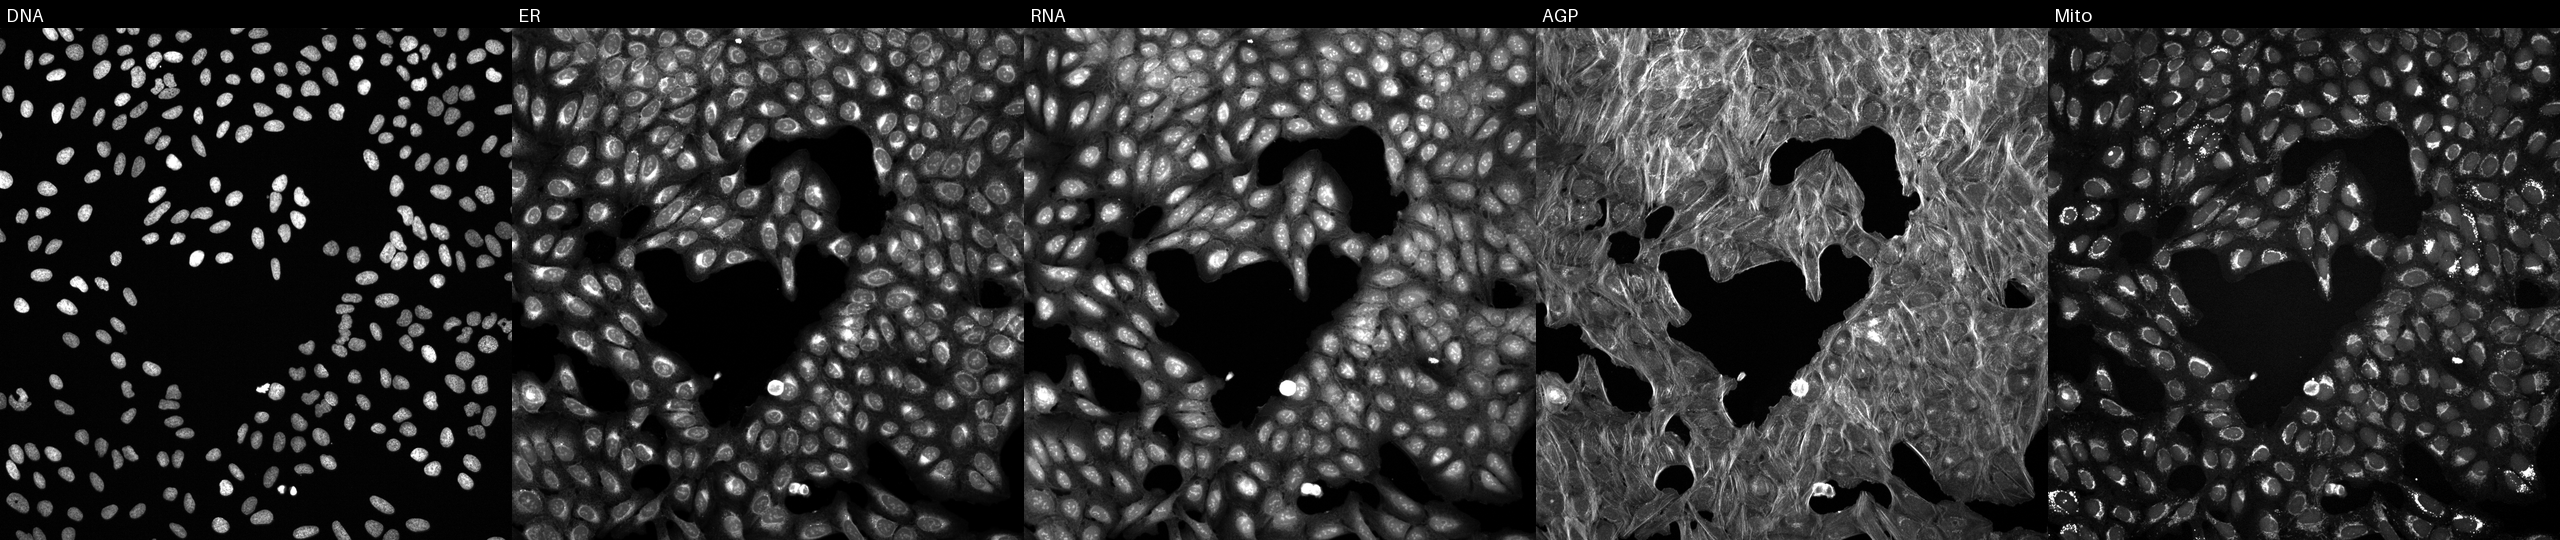
Five-channel Cell Painting image of U2OS cells perturbed with a small-molecule compound (InChIKey ATJKFEOADXXPCR-UHFFFAOYSA-N). Channels (left→right): DNA, ER, RNA, AGP, and Mito. Source 6, plate 110000293082, well K15.